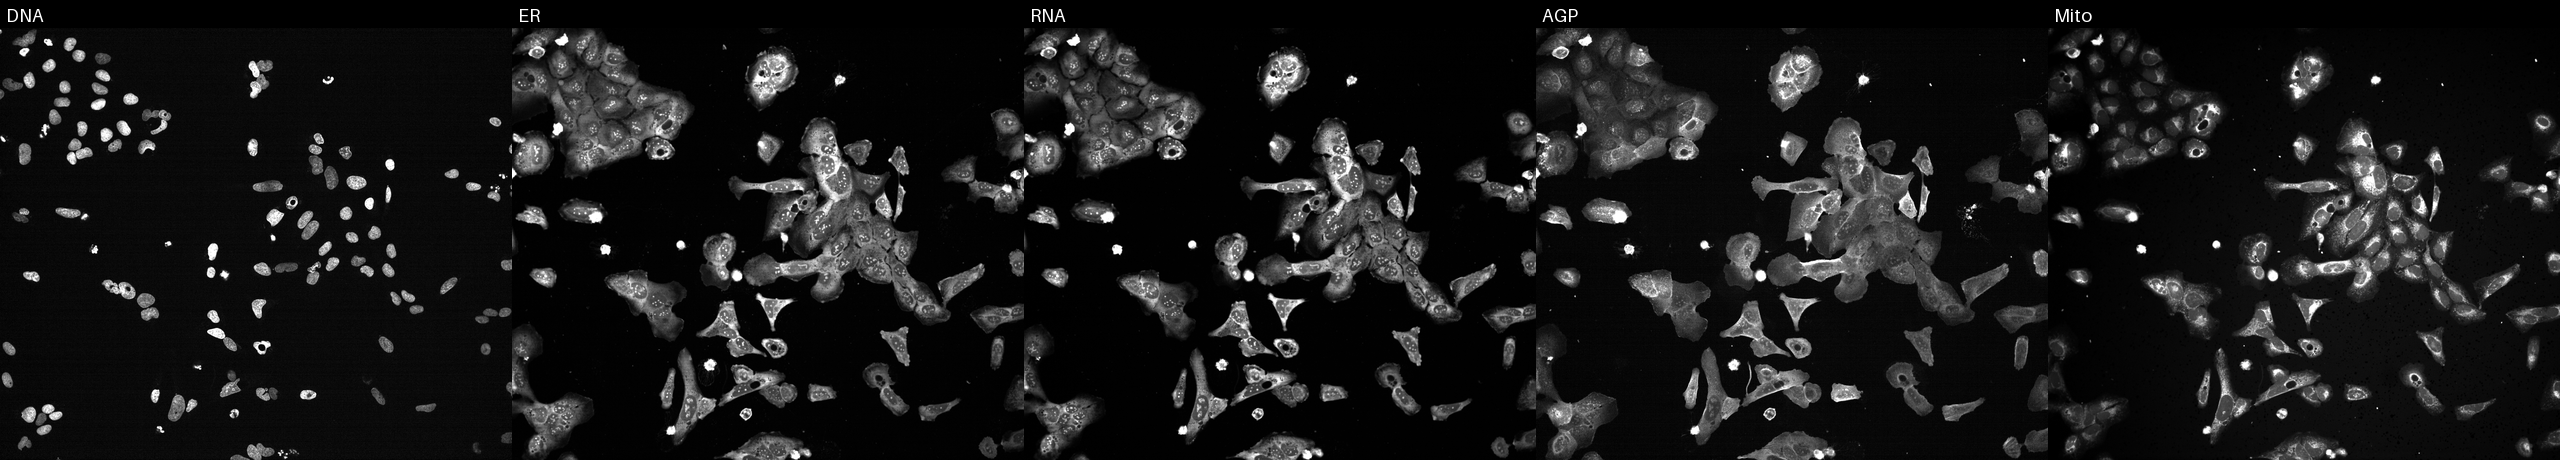
This image strip shows the five Cell Painting channels for a single field of U2OS cells CRISPR-edited to disrupt XAB2 (JUMP id JCP2022_807703). The five panels, left to right, show DNA (nuclei); ER (endoplasmic reticulum); RNA (nucleoli and cytoplasmic RNA); AGP (actin cytoskeleton, Golgi, and plasma membrane); Mito (mitochondria). Source 13, plate CP-CC9-R2-02, well L19.